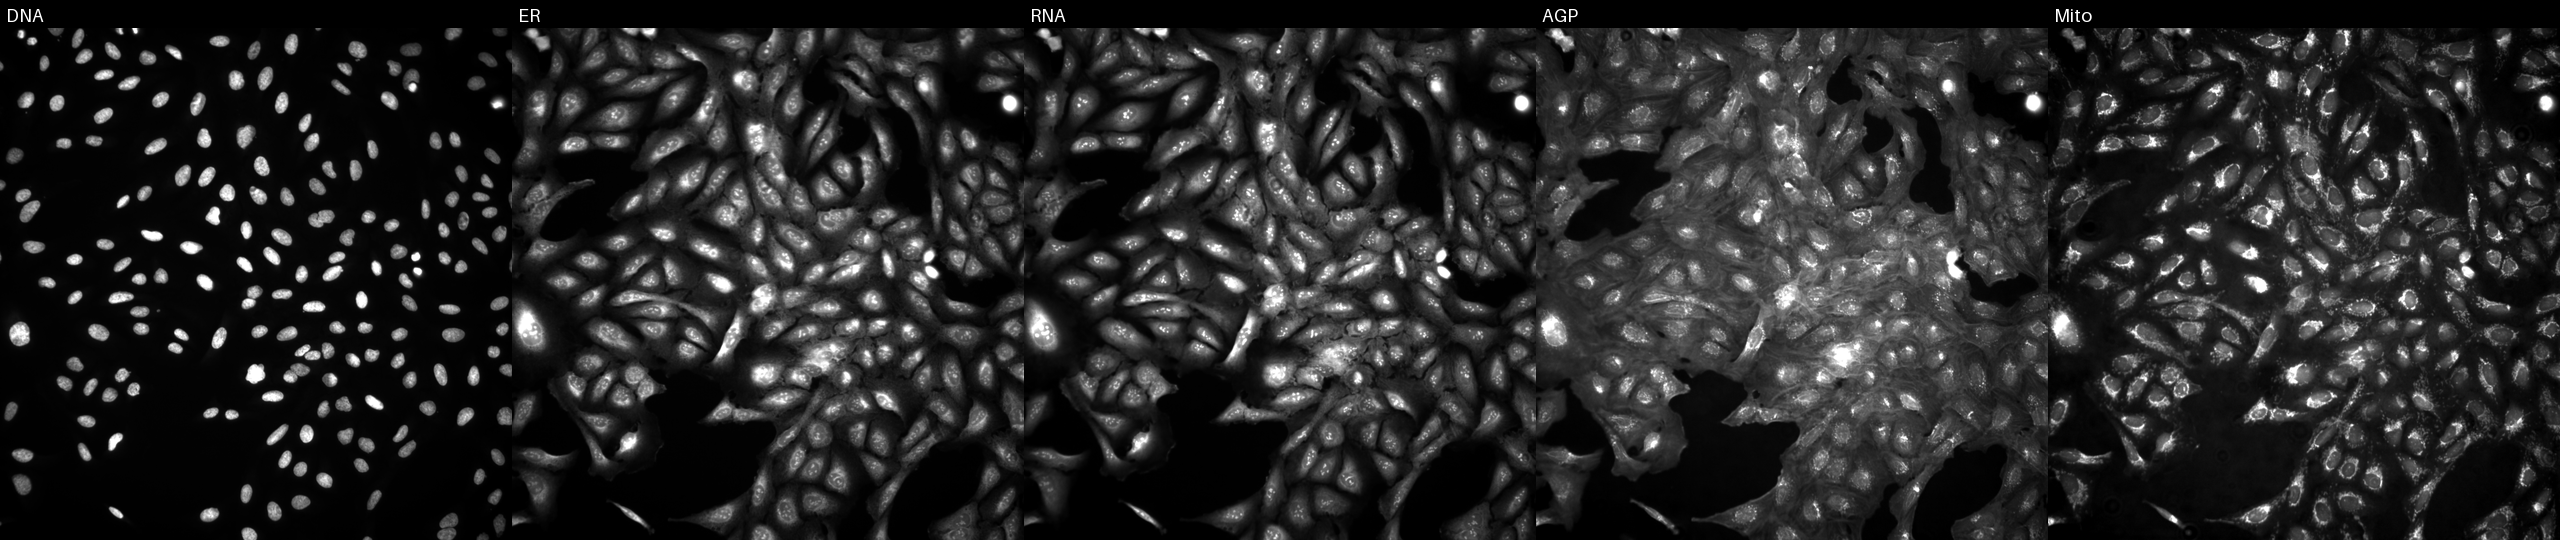
Channels (left→right): Hoechst 33342, concanavalin A, SYTO 14, phalloidin and WGA, MitoTracker. U2OS osteosarcoma cells untreated (empty-well control). Cell Painting assay, JUMP-CP dataset. Source 4, plate BR00124793, well E14.